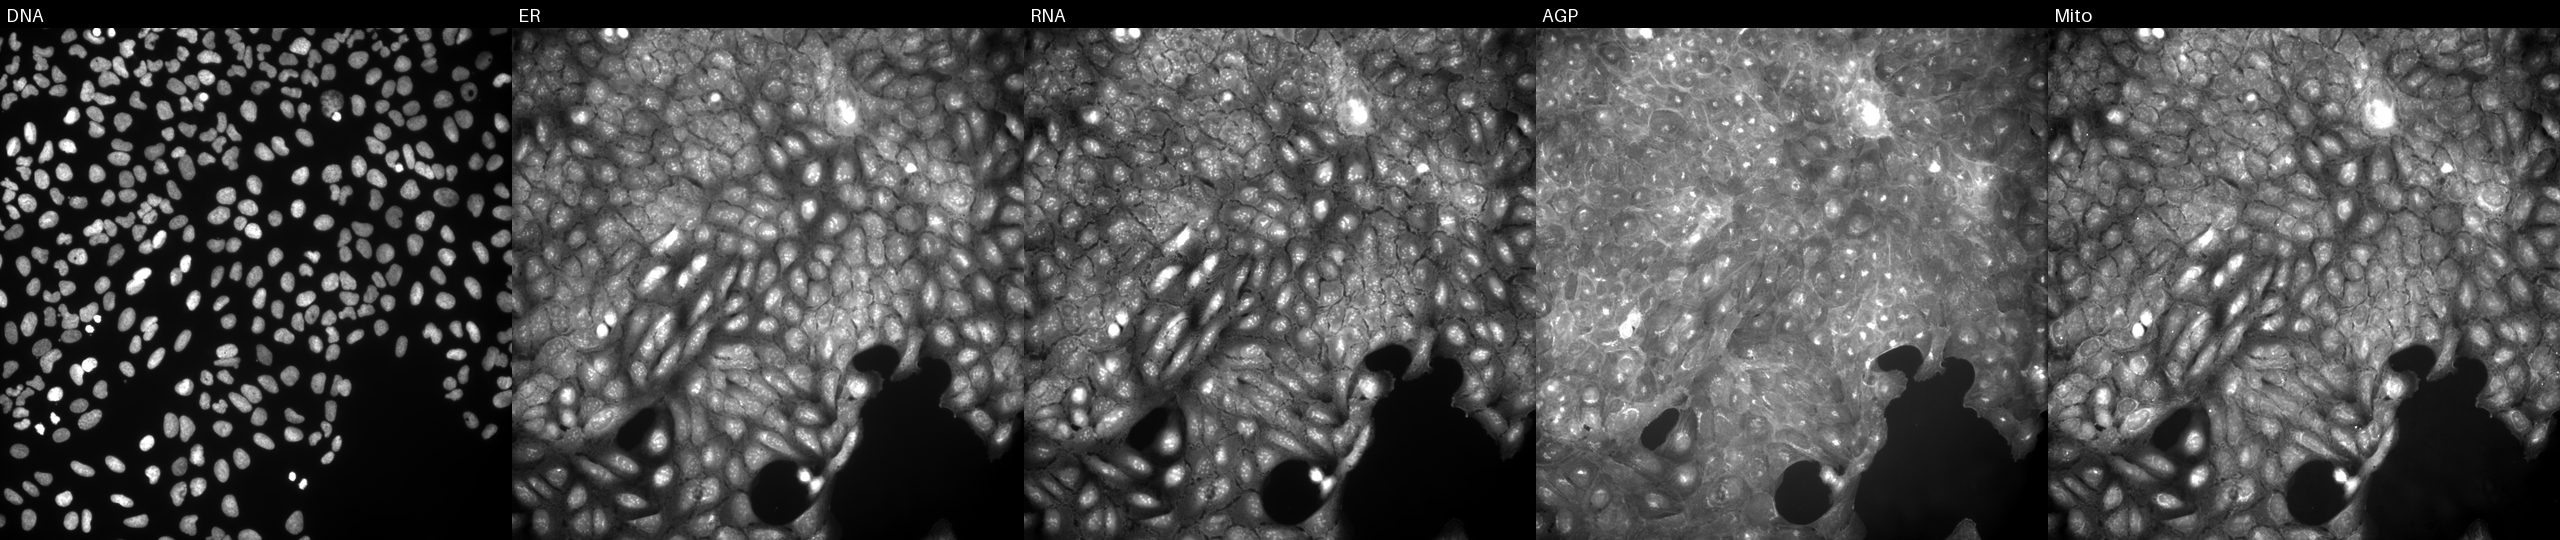
Channels (left→right): DNA, ER, RNA, AGP, and Mito. U2OS osteosarcoma cells perturbed with a small-molecule compound. Cell Painting assay, JUMP-CP dataset.